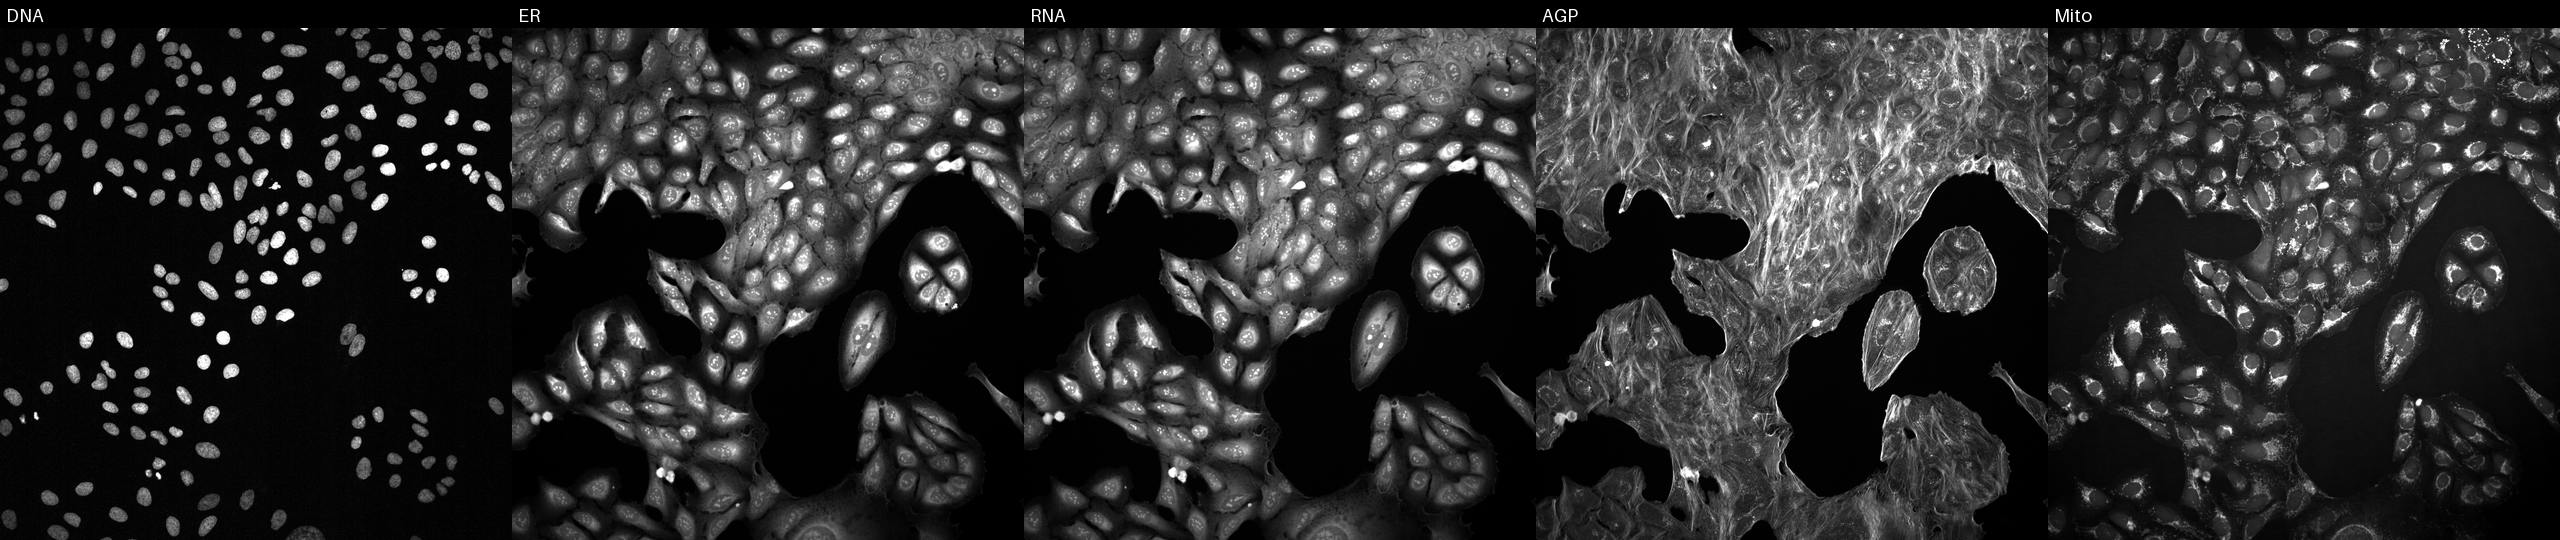
High-content fluorescence microscopy (Cell Painting). Cell line: U2OS. Perturbation: with an unidentified perturbation (not annotated in JUMP metadata). Panels show, left to right, DNA, ER, RNA, AGP, and Mito.